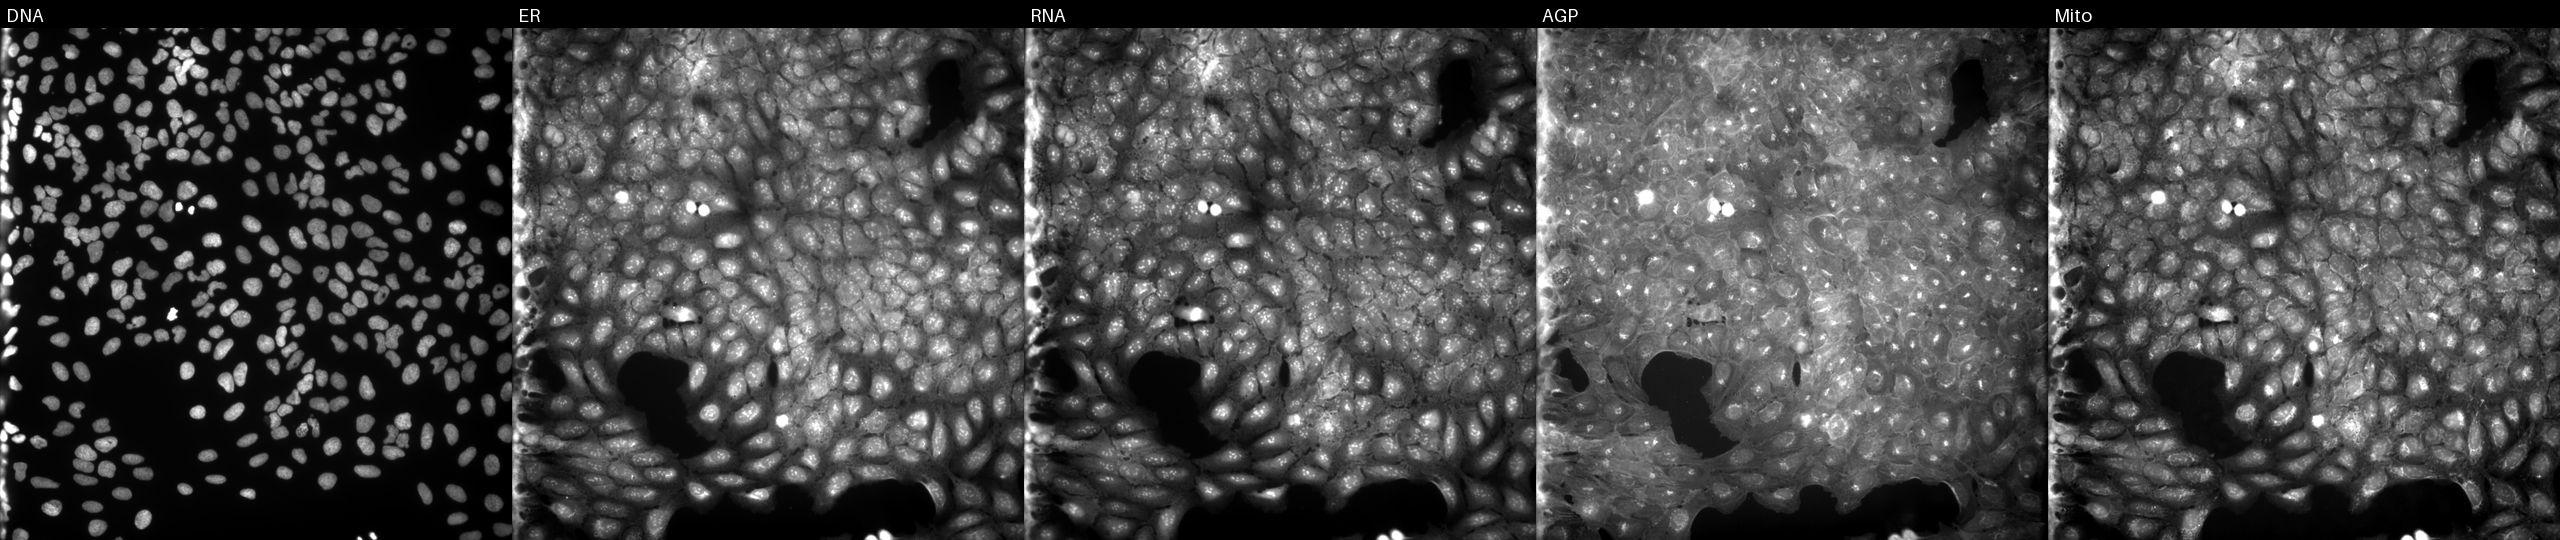
Five-channel Cell Painting image of U2OS cells treated with a small-molecule compound (InChIKey CRIYWWZALOCTHL-UHFFFAOYSA-N). From left to right: DNA, ER, RNA, AGP, and Mito. Source 9, plate GR00003381, well G16.